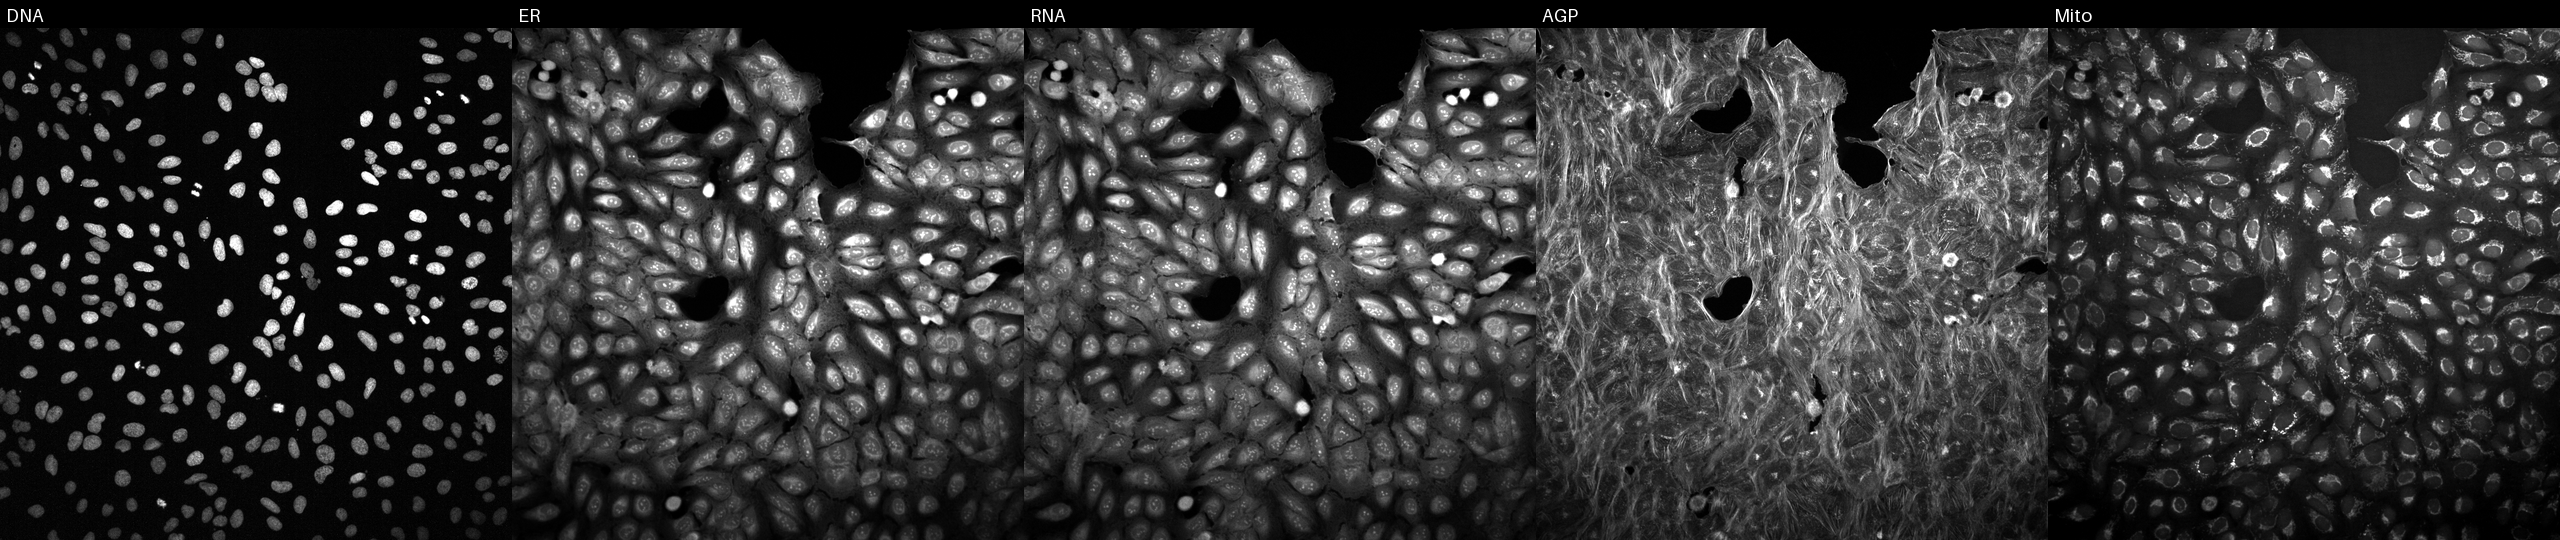
Five-channel Cell Painting image of U2OS cells exposed to DMSO alone as a negative control (JUMP id JCP2022_033924). The five panels, left to right, show Hoechst 33342, concanavalin A, SYTO 14, phalloidin and WGA, MitoTracker.